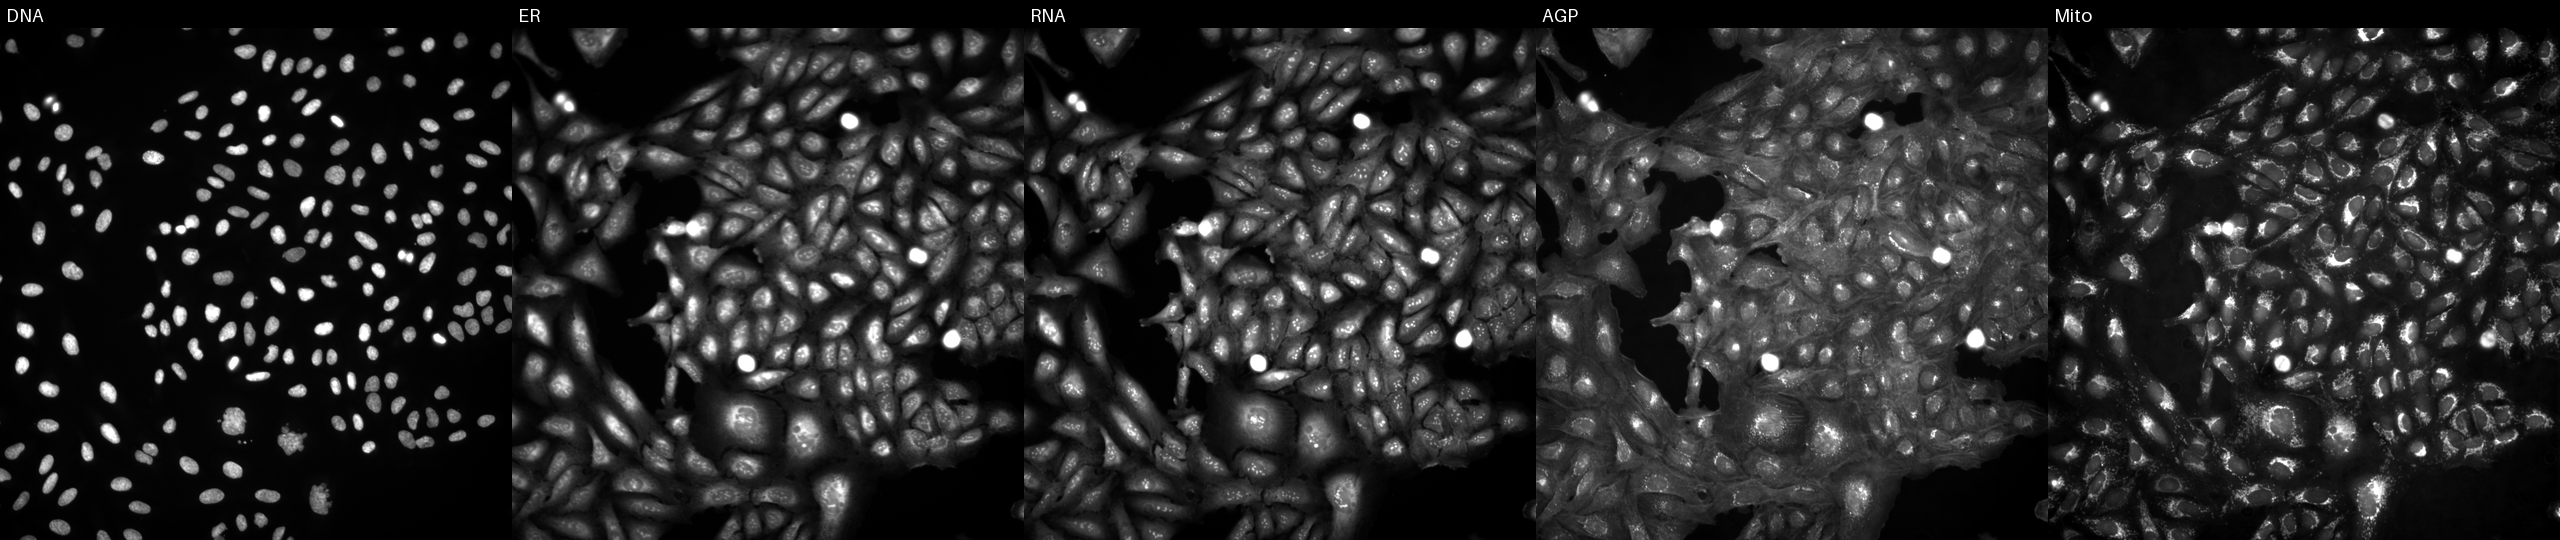
JUMP Cell Painting — ORF plate. U2OS cells in an empty control well (no perturbation). The five panels, left to right, show DNA (nuclei); ER (endoplasmic reticulum); RNA (nucleoli and cytoplasmic RNA); AGP (actin cytoskeleton, Golgi, and plasma membrane); Mito (mitochondria).